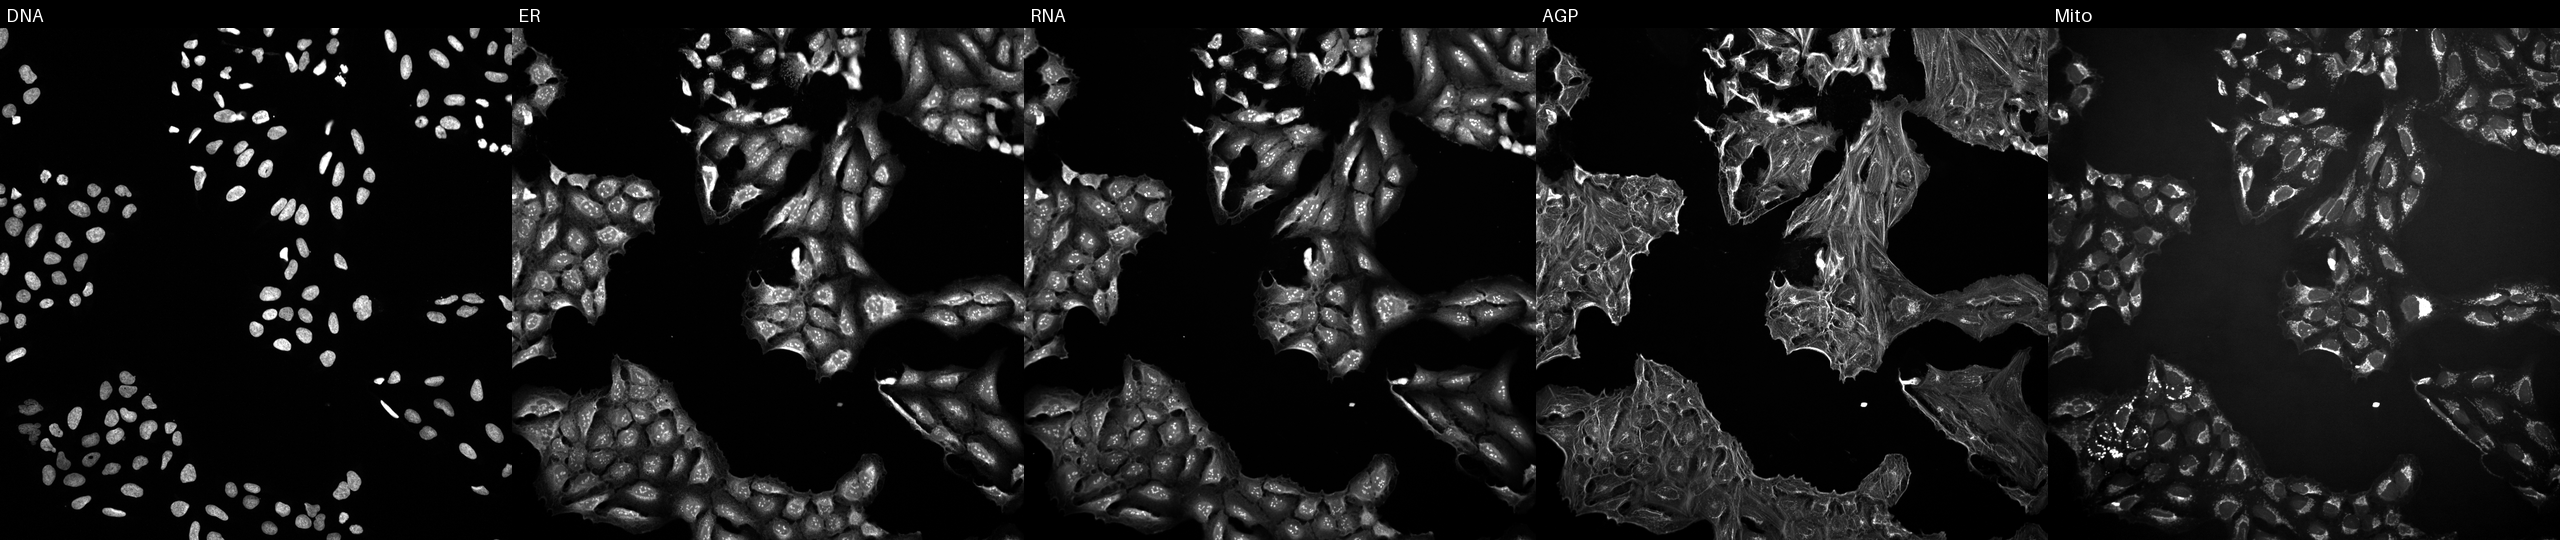
U2OS cells, Cell Painting assay, treated with DMSO vehicle only (negative control). The five panels, left to right, show DNA (nuclei); ER (endoplasmic reticulum); RNA (nucleoli and cytoplasmic RNA); AGP (actin cytoskeleton, Golgi, and plasma membrane); Mito (mitochondria). Each panel is percentile-stretched 16-bit fluorescence. Source 10, plate Dest210726-160150, well I09.